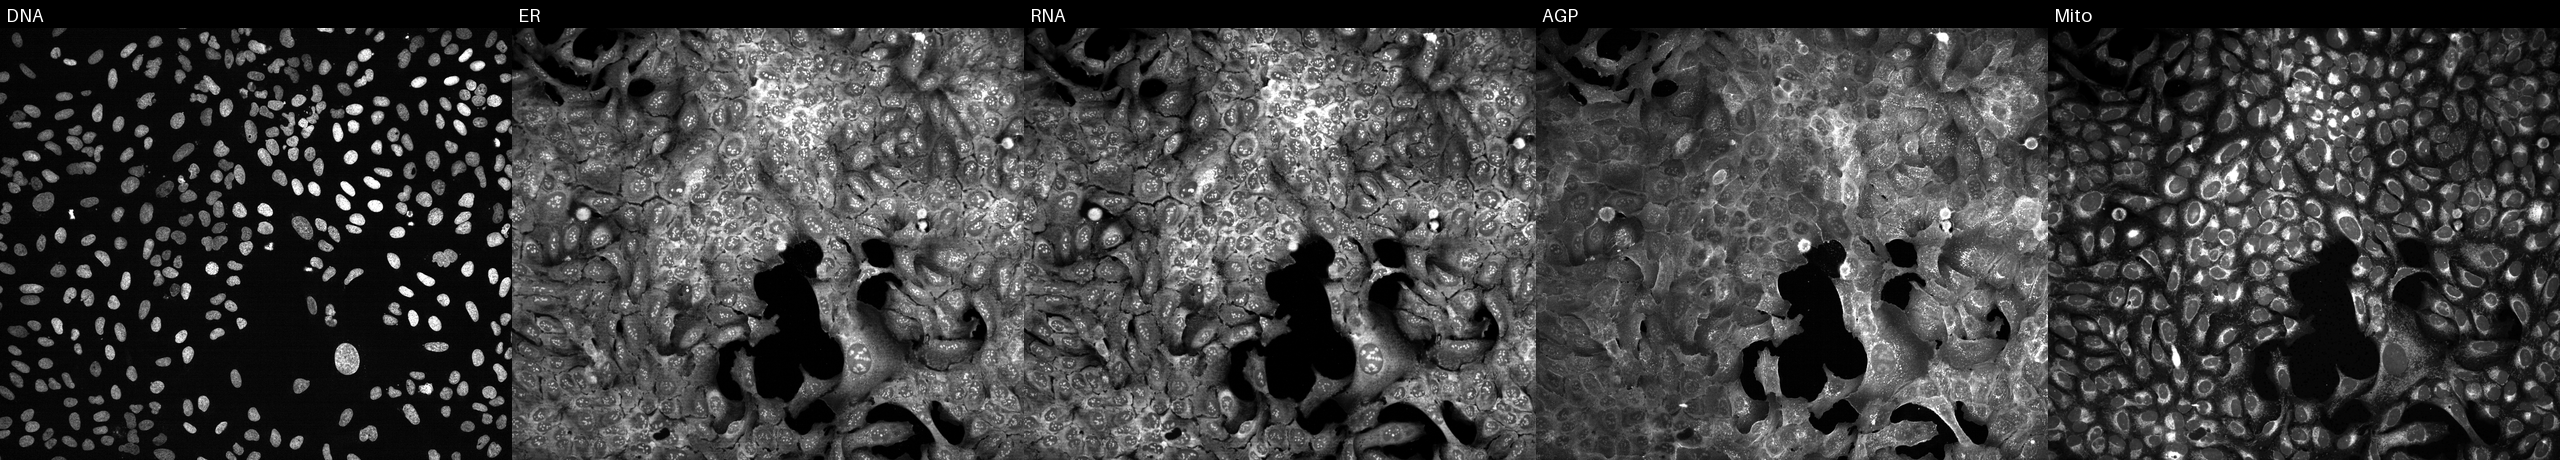
From left to right: DNA, ER, RNA, AGP, and Mito. U2OS osteosarcoma cells CRISPR-edited to disrupt CORIN (JUMP id JCP2022_801444). Cell Painting assay, JUMP-CP dataset. Source 13, plate CP-CC9-R6-19, well M10.